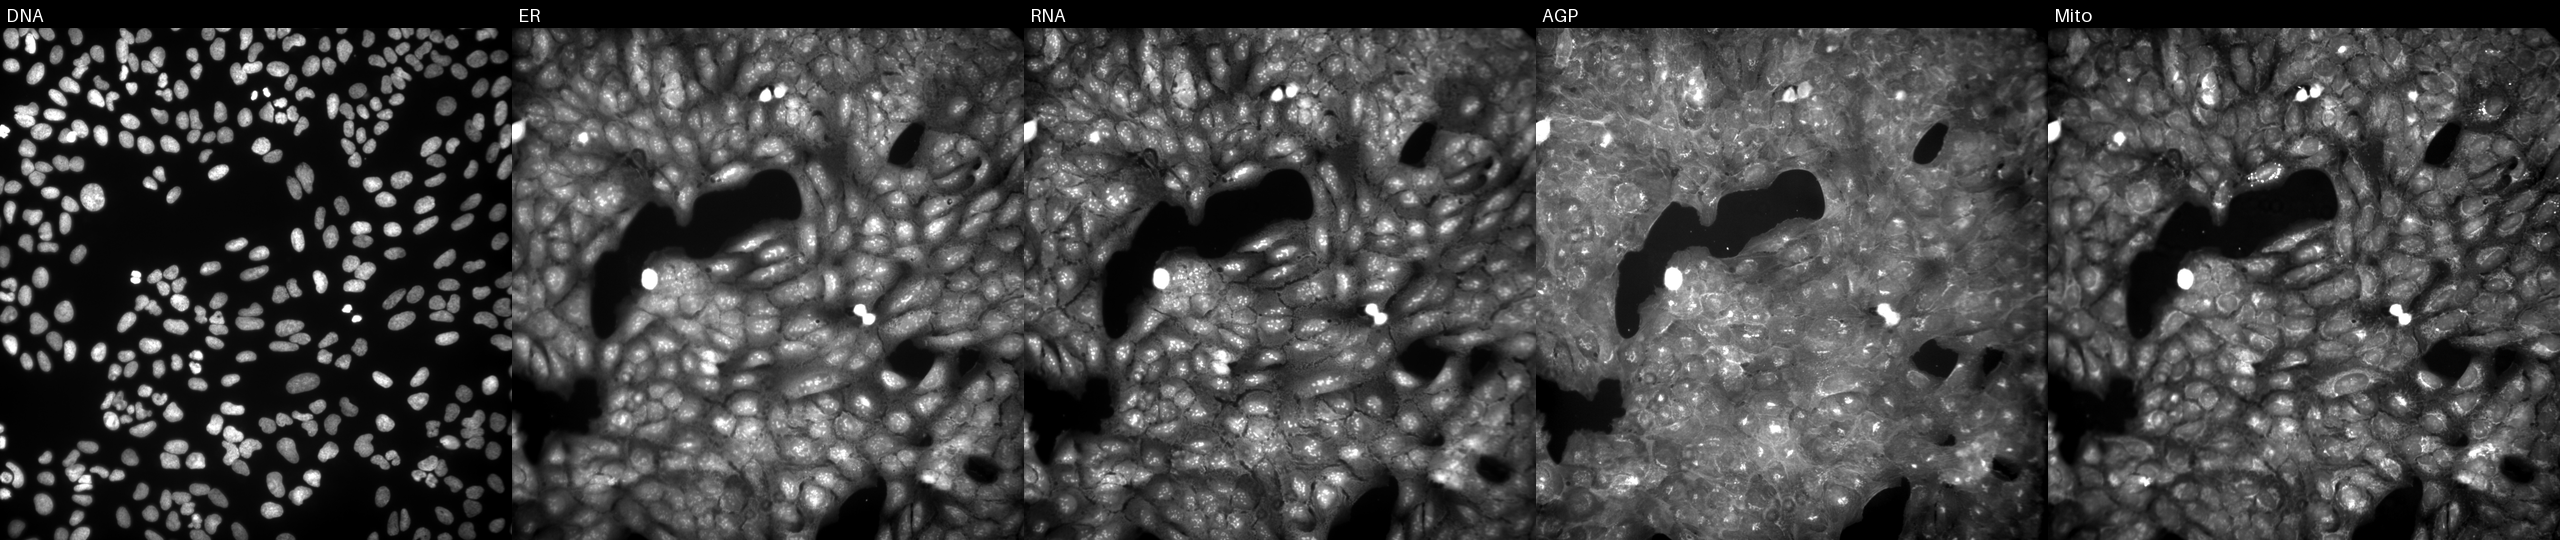
Channels (left→right): DNA, ER, RNA, AGP, and Mito. U2OS osteosarcoma cells exposed to a small-molecule compound (InChIKey SPABMCLDHGNLFQ-UHFFFAOYSA-N) (JUMP id JCP2022_084688). Cell Painting assay, JUMP-CP dataset. Source 9, plate GR00003382, well G43.